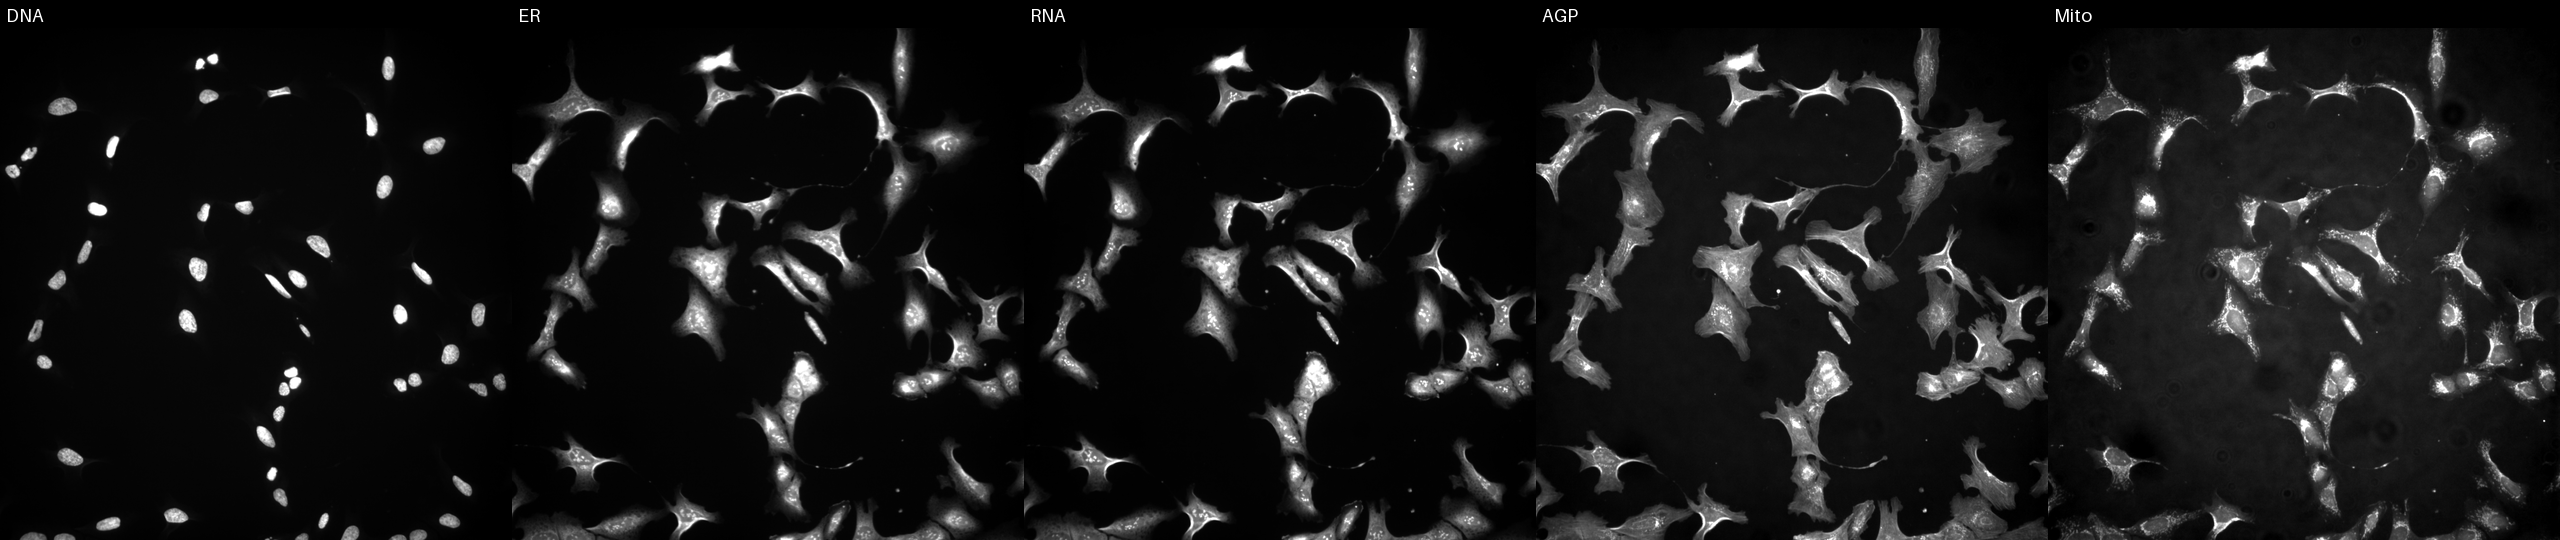
Channels (left→right): DNA (nuclei); ER (endoplasmic reticulum); RNA (nucleoli and cytoplasmic RNA); AGP (actin cytoskeleton, Golgi, and plasma membrane); Mito (mitochondria). U2OS osteosarcoma cells untreated (empty-well control) (JUMP id JCP2022_999999). Cell Painting assay, JUMP-CP dataset.